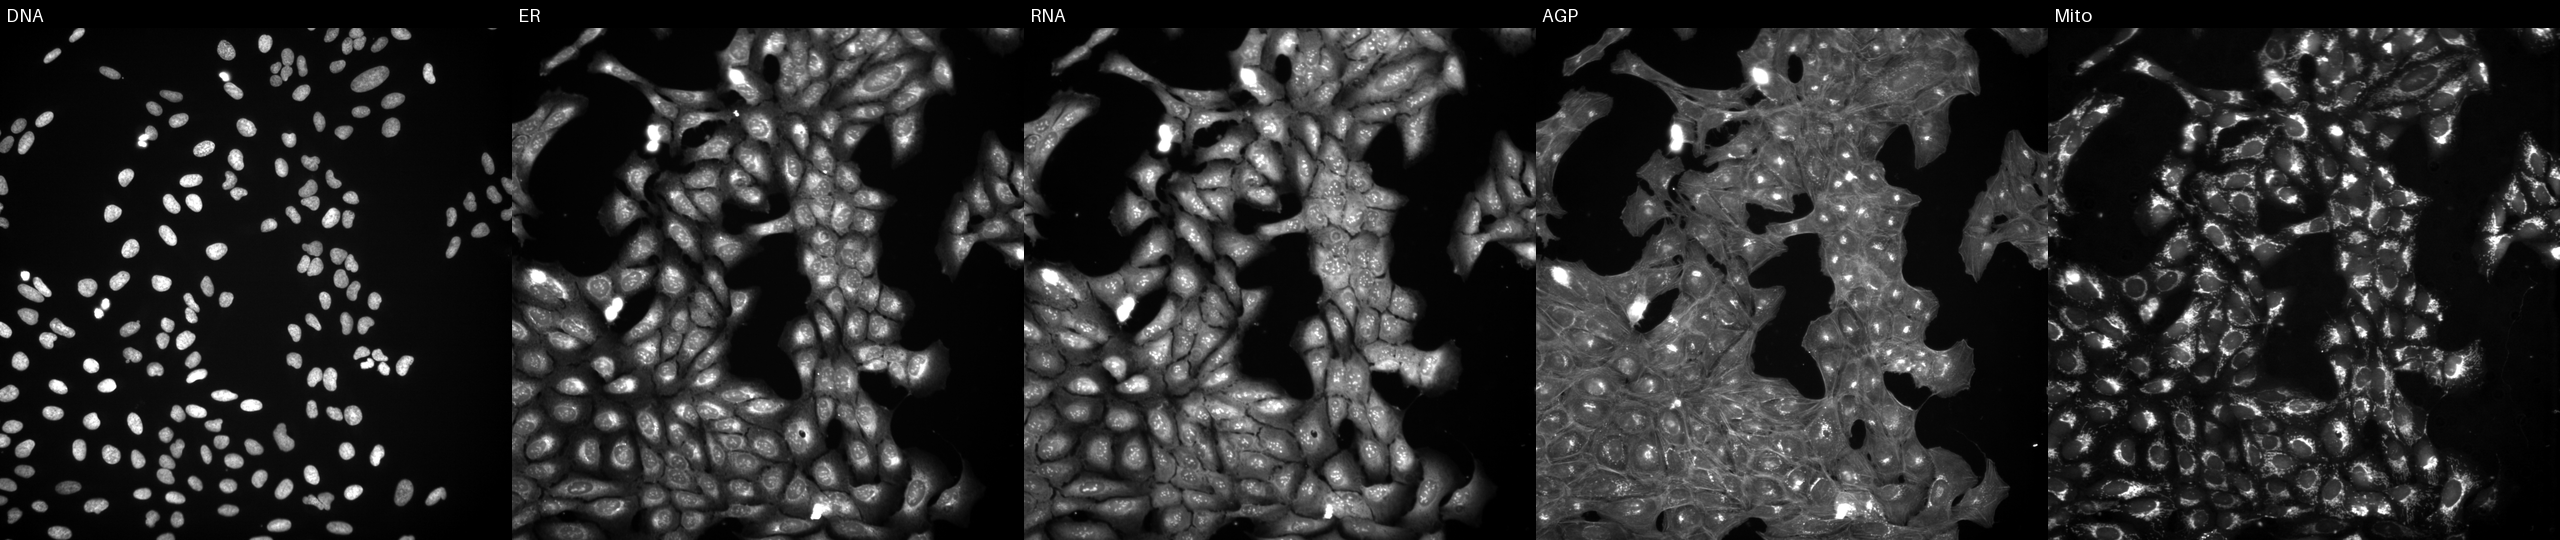
The five panels, left to right, show Hoechst 33342, concanavalin A, SYTO 14, phalloidin and WGA, MitoTracker. U2OS osteosarcoma cells exposed to a small-molecule compound (InChIKey WZMSJTDJWBRFPR-UHFFFAOYSA-N) (JUMP id JCP2022_102196). Cell Painting assay, JUMP-CP dataset.